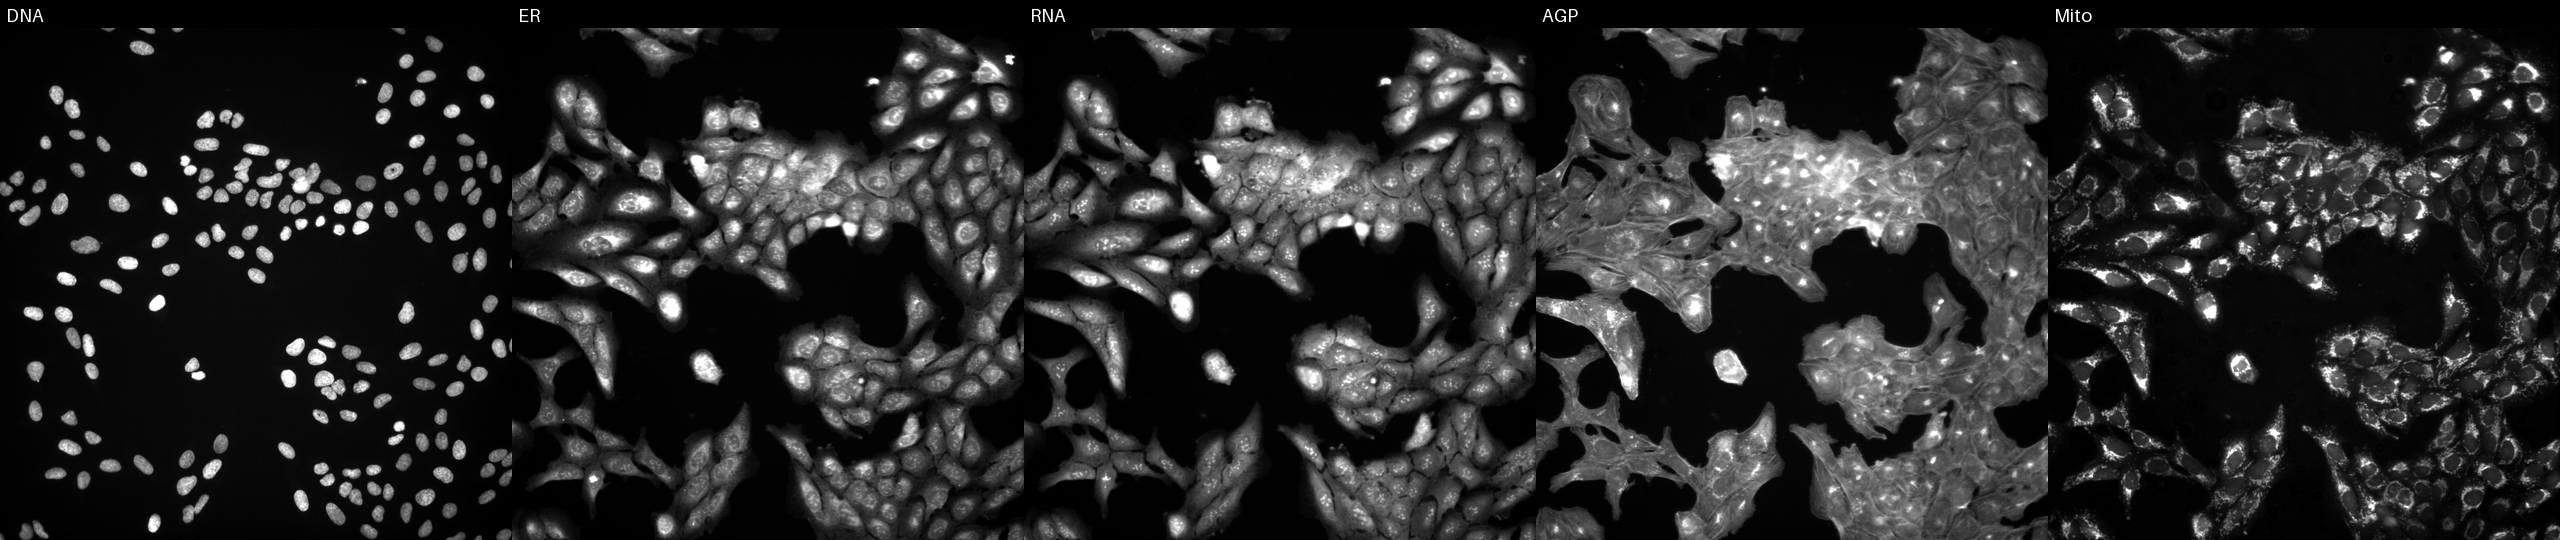
From left to right: Hoechst 33342, concanavalin A, SYTO 14, phalloidin and WGA, MitoTracker. U2OS osteosarcoma cells exposed to a small-molecule compound (InChIKey PBBGSZCBWVPOOL-UHFFFAOYSA-N) [SMILES: CCC(c1ccc(O)cc1)C(CC)c1ccc(O)cc1]. Cell Painting assay, JUMP-CP dataset.